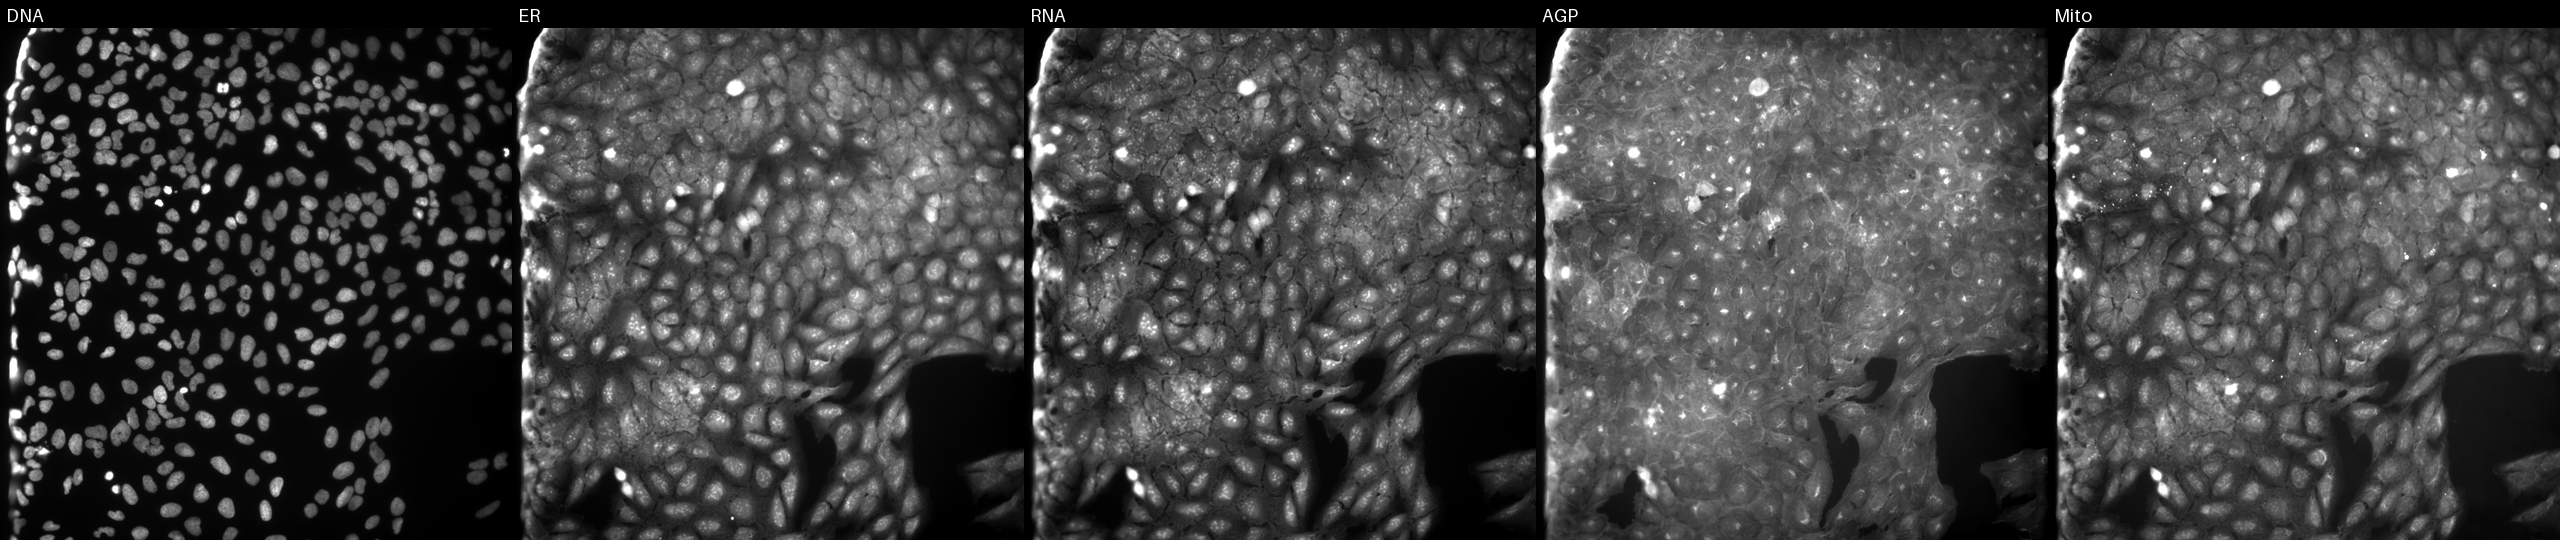
High-content fluorescence microscopy (Cell Painting). Cell line: U2OS. Perturbation: perturbed with a small-molecule compound (InChIKey JPZYVQXWDBFNNI-UHFFFAOYSA-N) (JUMP id JCP2022_041377). Panels show, left to right, DNA (nuclei); ER (endoplasmic reticulum); RNA (nucleoli and cytoplasmic RNA); AGP (actin cytoskeleton, Golgi, and plasma membrane); Mito (mitochondria). Source 9, plate GR00003382, well R05.